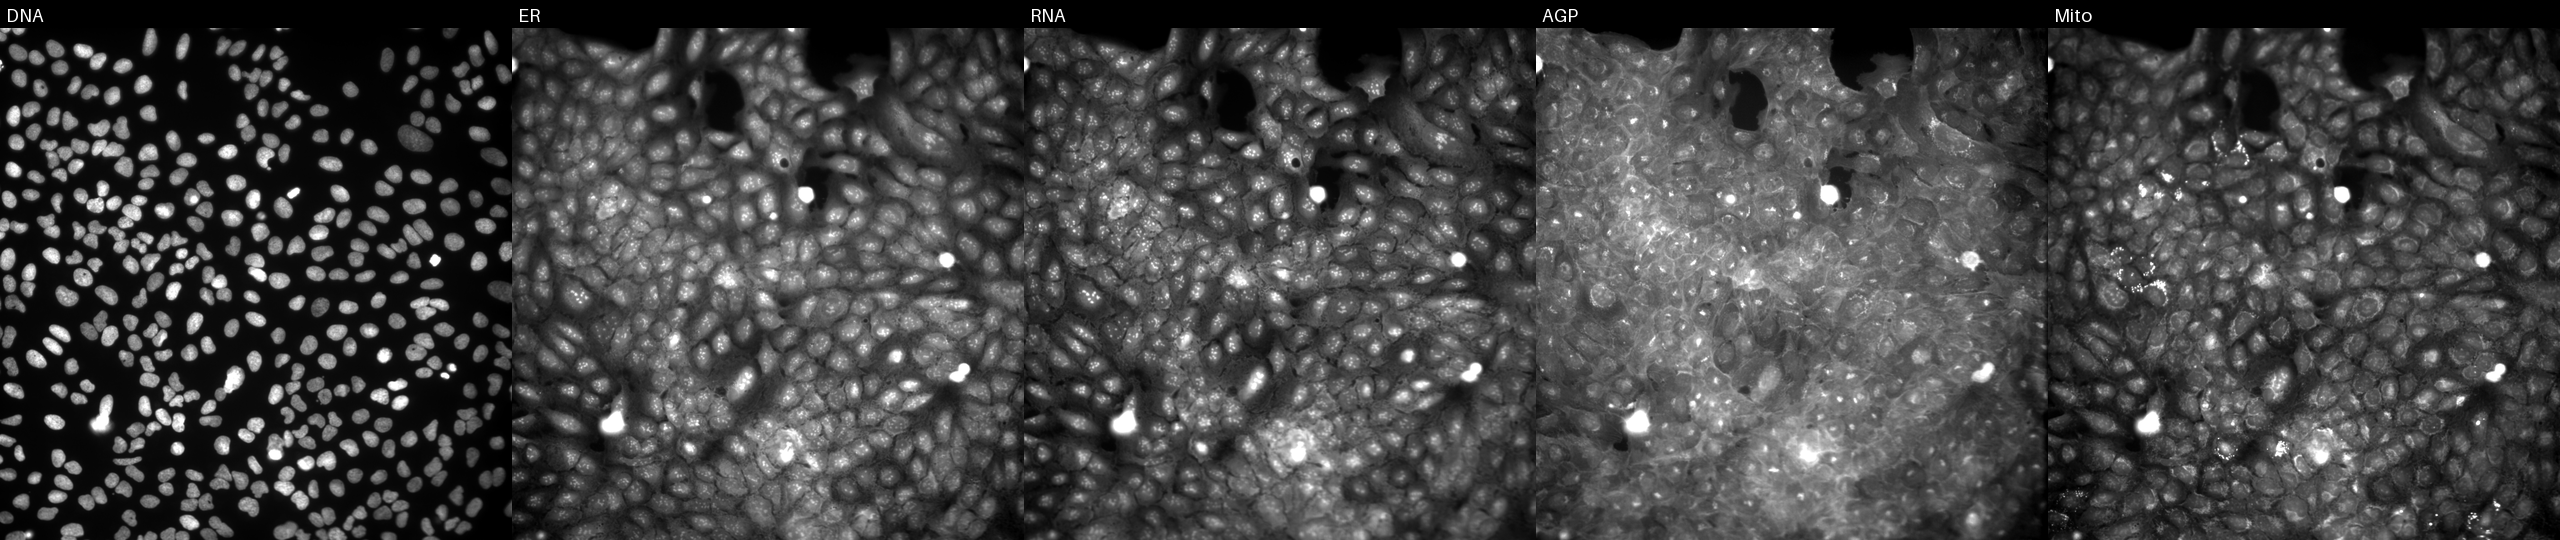
Channels (left→right): Hoechst 33342, concanavalin A, SYTO 14, phalloidin and WGA, MitoTracker. U2OS osteosarcoma cells exposed to a small-molecule compound (JUMP id JCP2022_098331). Cell Painting assay, JUMP-CP dataset.